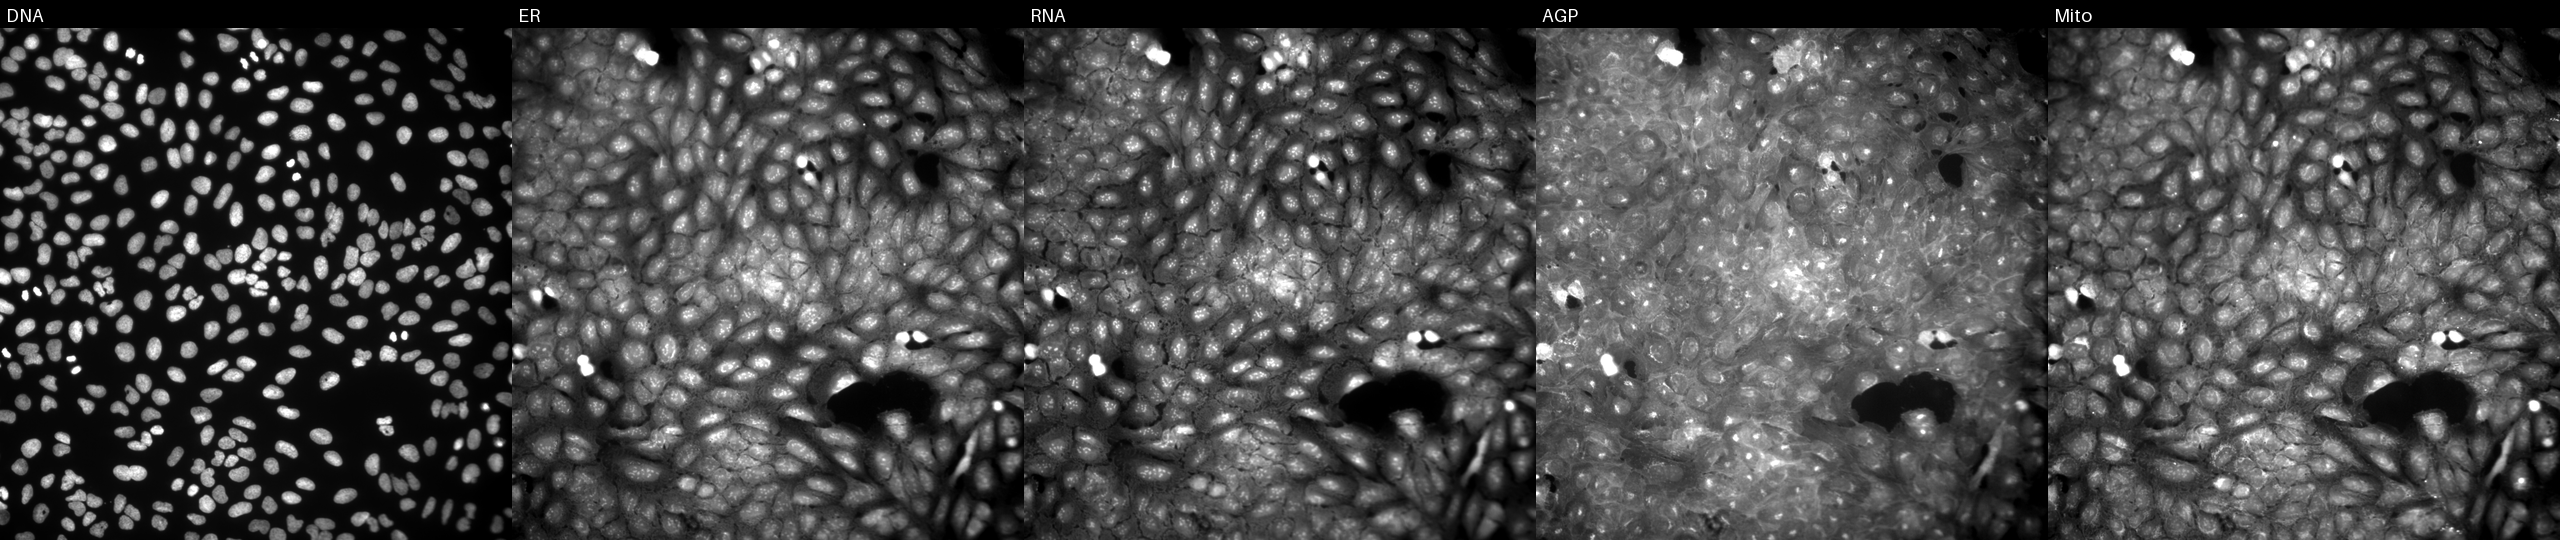
This image strip shows the five Cell Painting channels for a single field of U2OS cells treated with a small-molecule compound. Channels (left→right): DNA, ER, RNA, AGP, and Mito.